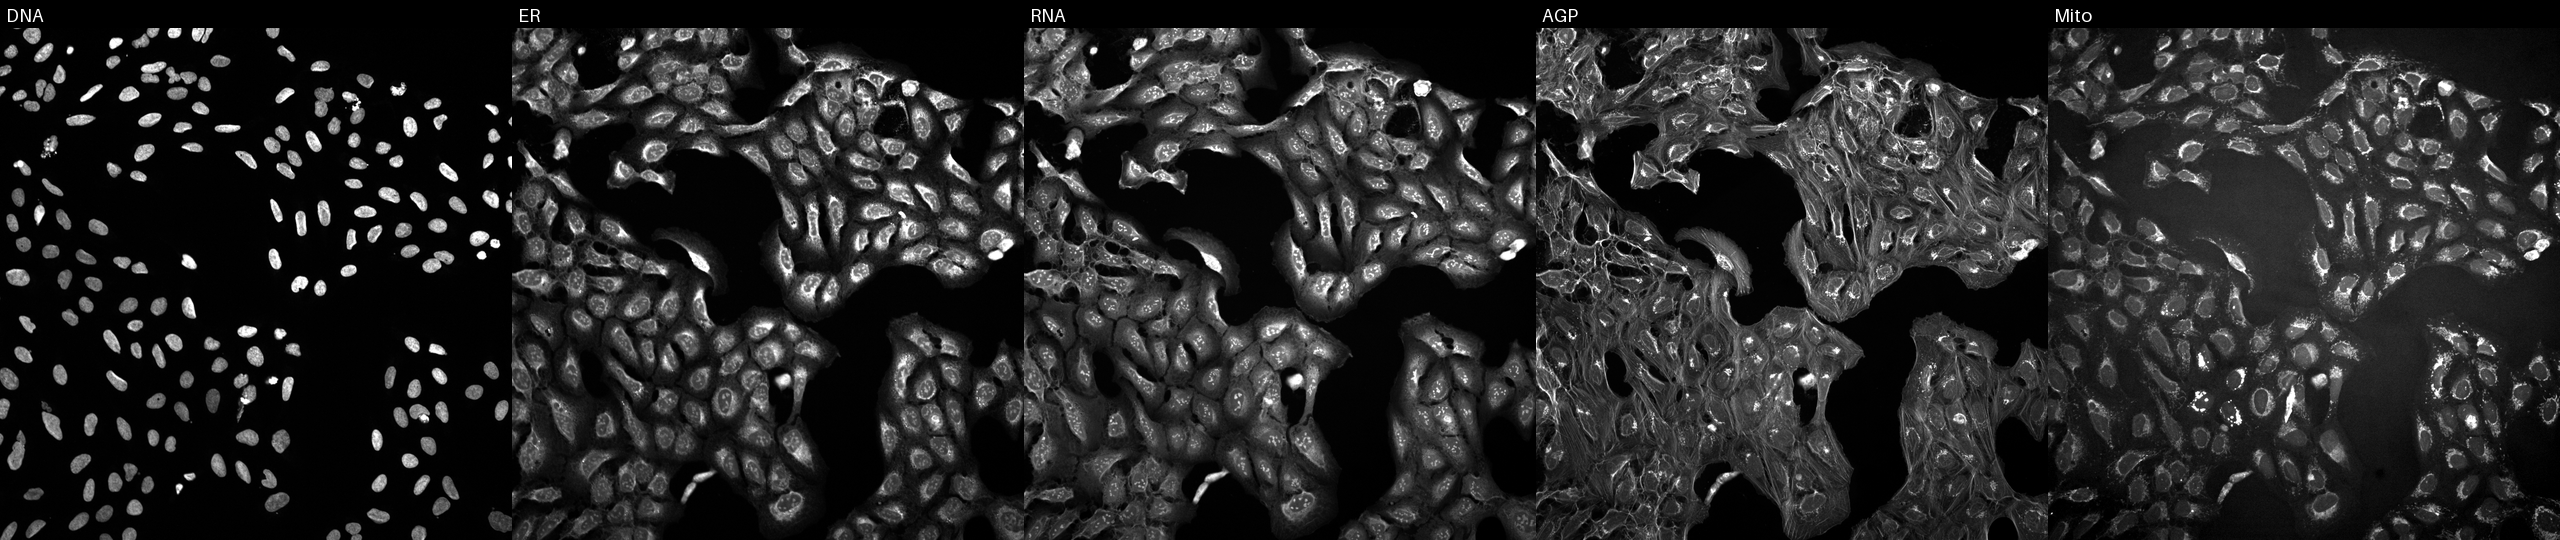
High-content fluorescence microscopy (Cell Painting). Cell line: U2OS. Perturbation: perturbed with a small-molecule compound (InChIKey VKFGGHIPPPDTKL-UHFFFAOYSA-N). Panels show, left to right, DNA, ER, RNA, AGP, and Mito.